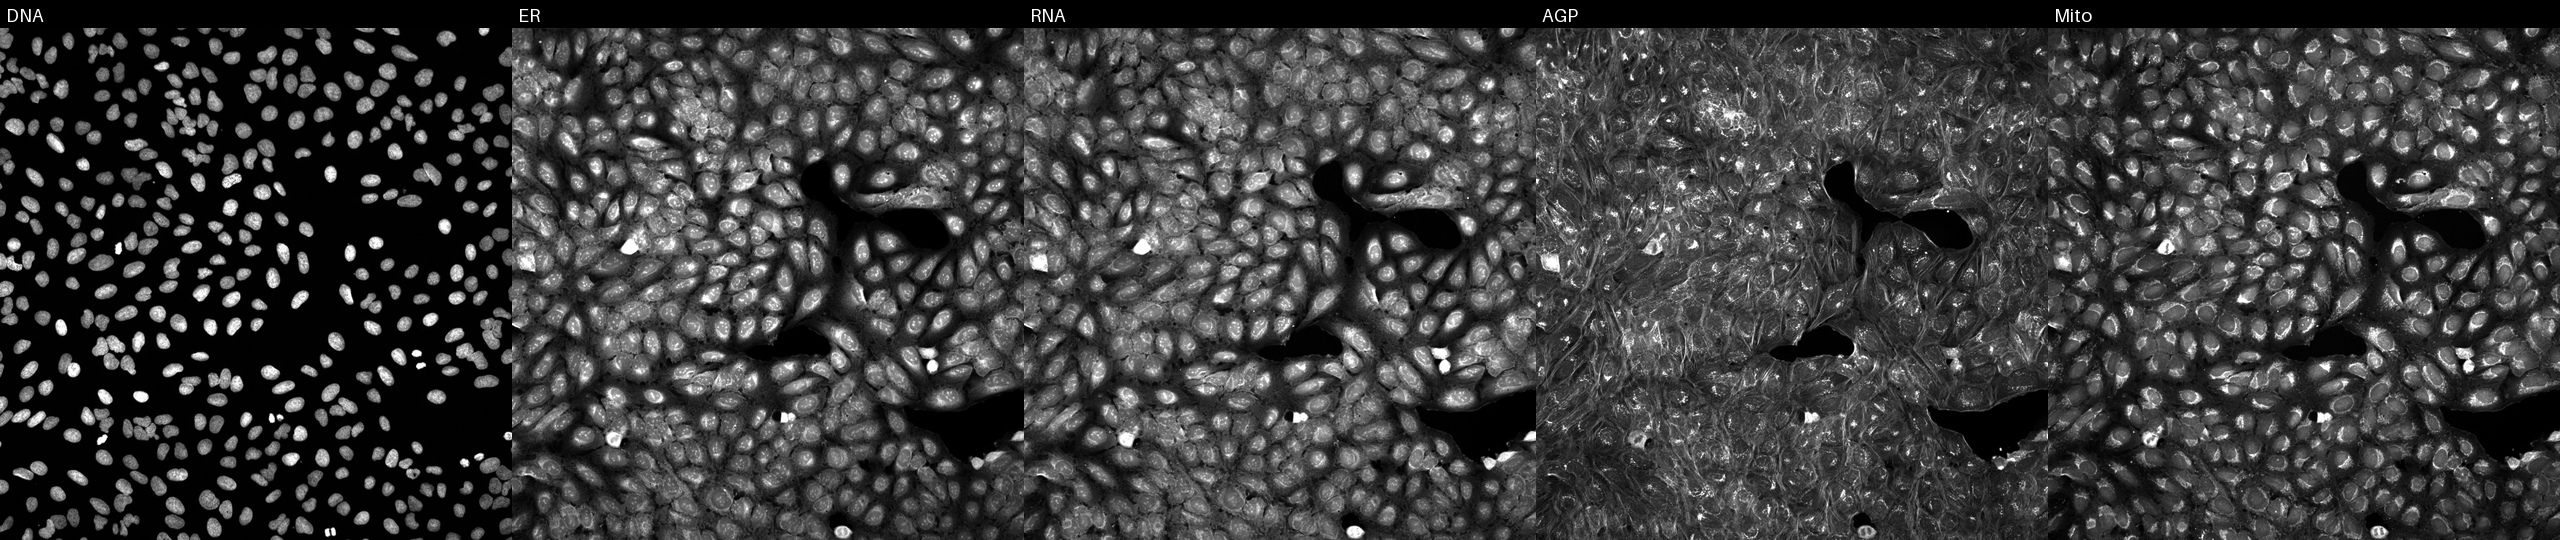
High-content fluorescence microscopy (Cell Painting). Cell line: U2OS. Perturbation: treated with a small-molecule compound (InChIKey RVPHQKVOXUXIHF-UHFFFAOYSA-N). Panels show, left to right, DNA (nuclei); ER (endoplasmic reticulum); RNA (nucleoli and cytoplasmic RNA); AGP (actin cytoskeleton, Golgi, and plasma membrane); Mito (mitochondria).